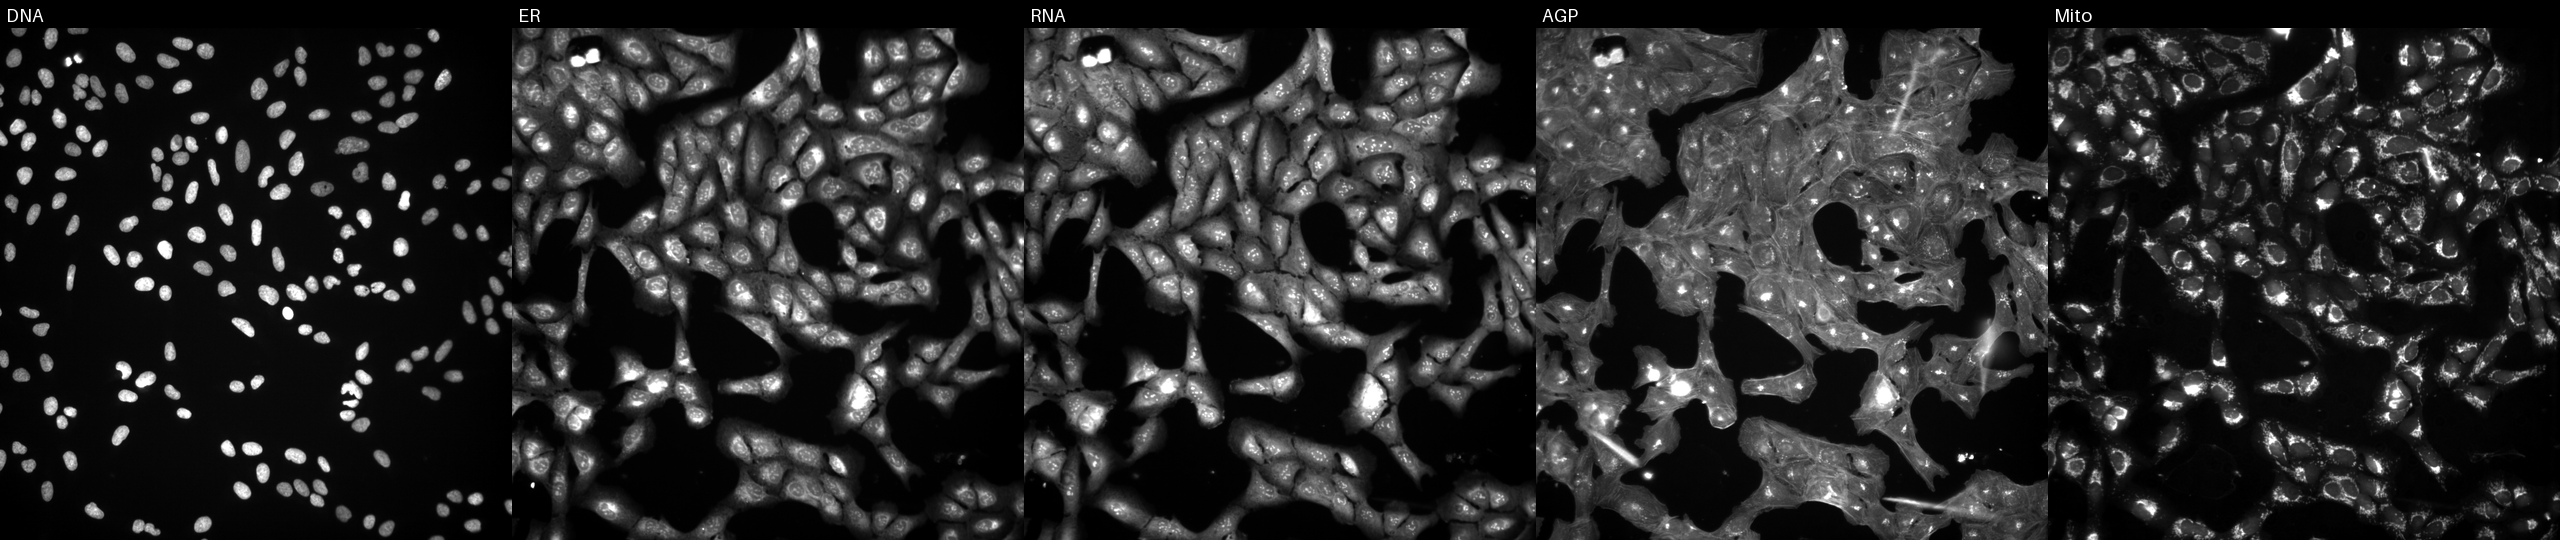
High-content fluorescence microscopy (Cell Painting). Cell line: U2OS. Perturbation: perturbed with a small-molecule compound (InChIKey KIIZSOSWACMWOK-UHFFFAOYSA-N). From left to right: DNA (nuclei); ER (endoplasmic reticulum); RNA (nucleoli and cytoplasmic RNA); AGP (actin cytoskeleton, Golgi, and plasma membrane); Mito (mitochondria). Source 3, plate BR5867b3, well L03.